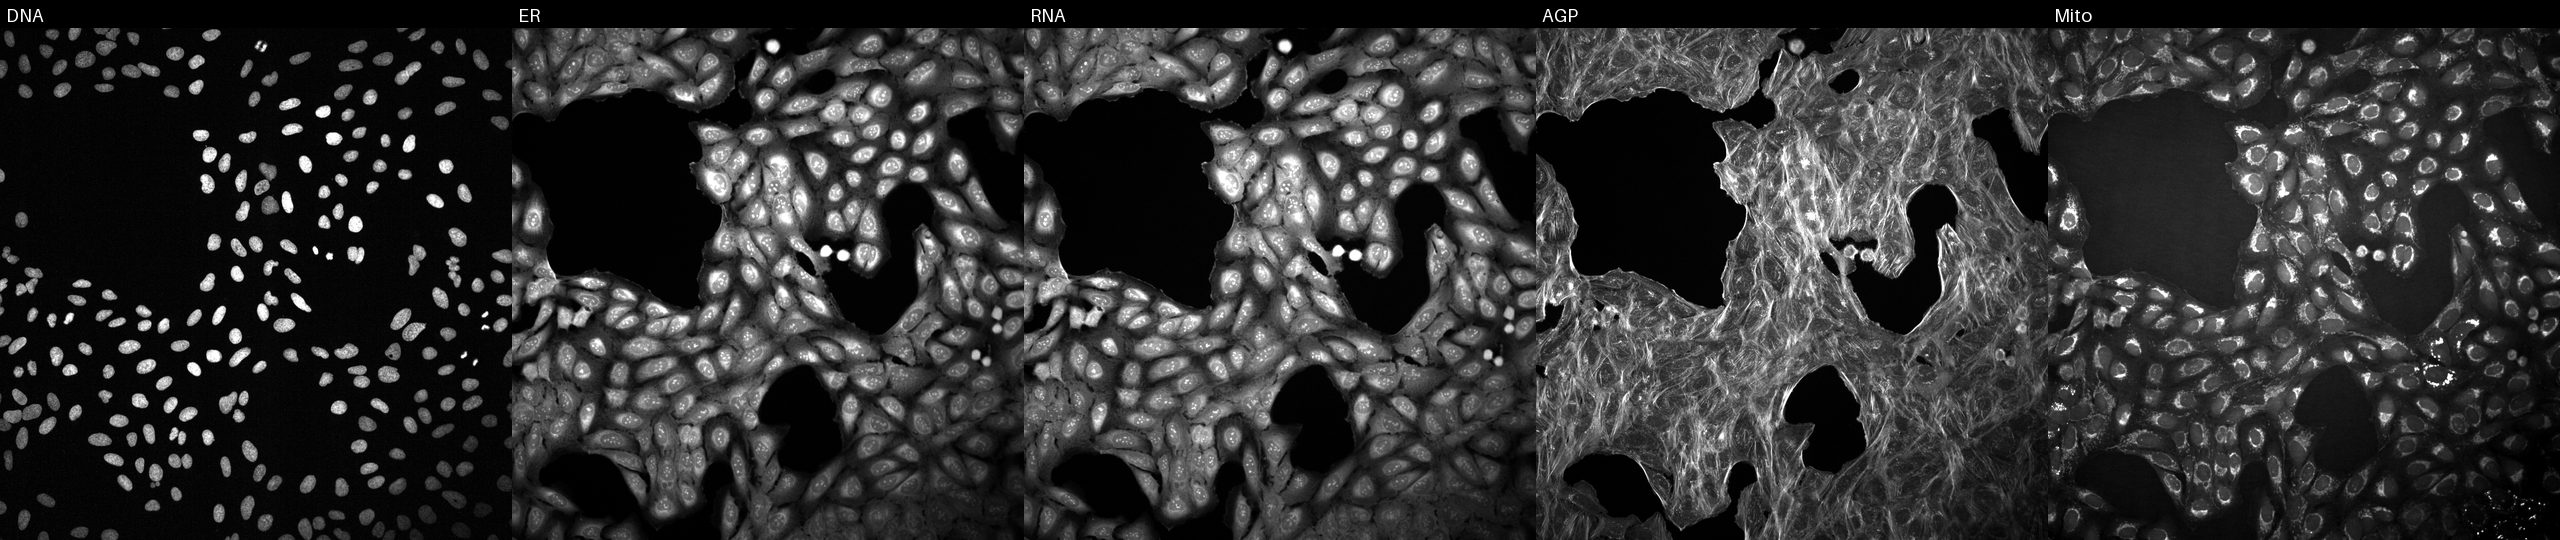
U2OS cells, Cell Painting assay, perturbed with a small-molecule compound (InChIKey RHABCJIRXWMIAS-UHFFFAOYSA-N). The five panels, left to right, show DNA (nuclei); ER (endoplasmic reticulum); RNA (nucleoli and cytoplasmic RNA); AGP (actin cytoskeleton, Golgi, and plasma membrane); Mito (mitochondria). Each panel is percentile-stretched 16-bit fluorescence.